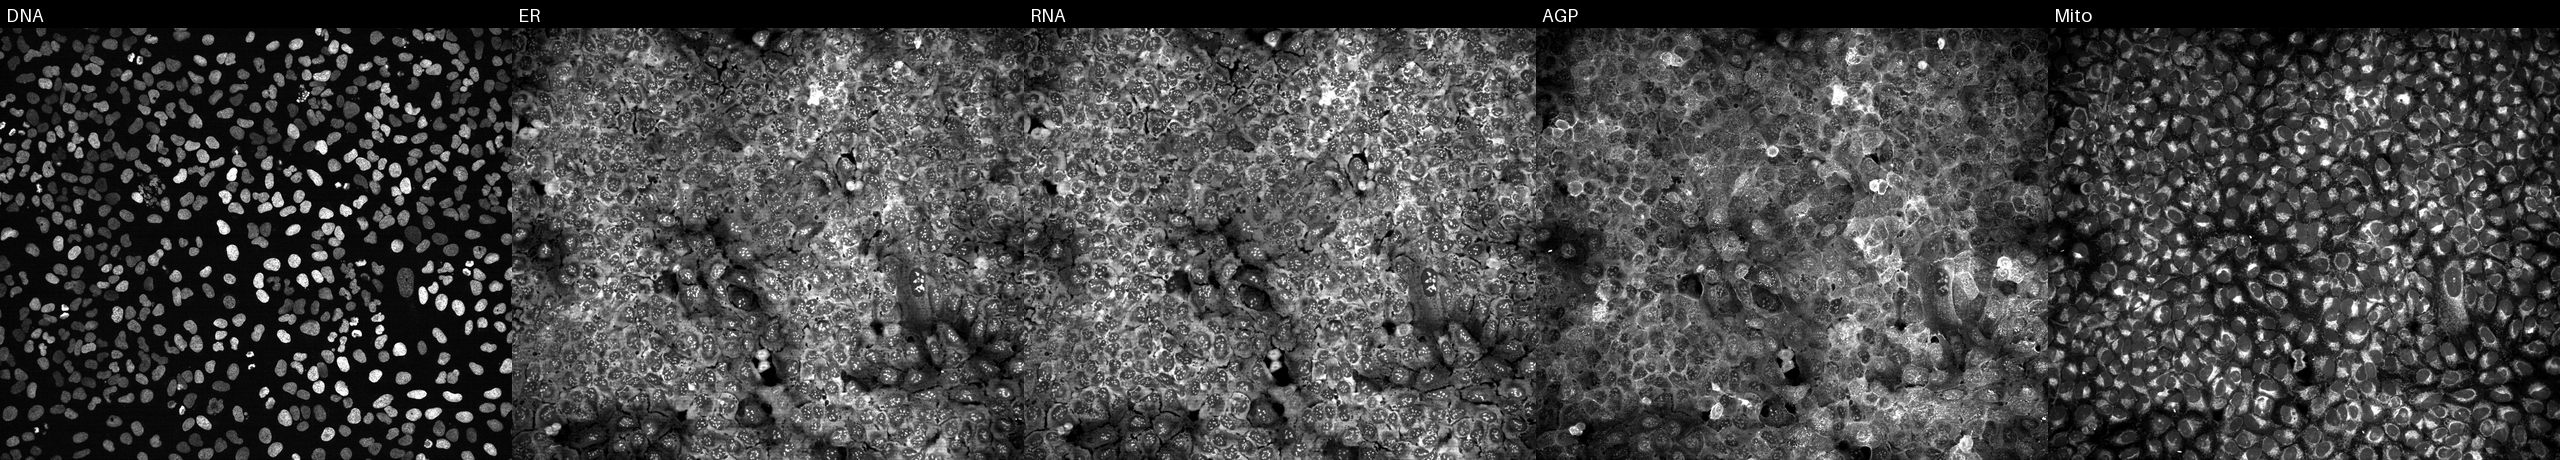
Panels show, left to right, DNA, ER, RNA, AGP, and Mito. U2OS osteosarcoma cells CRISPR-edited to disrupt AHCYL2. Cell Painting assay, JUMP-CP dataset. Source 13, plate CP-CC9-R4-04, well D10.